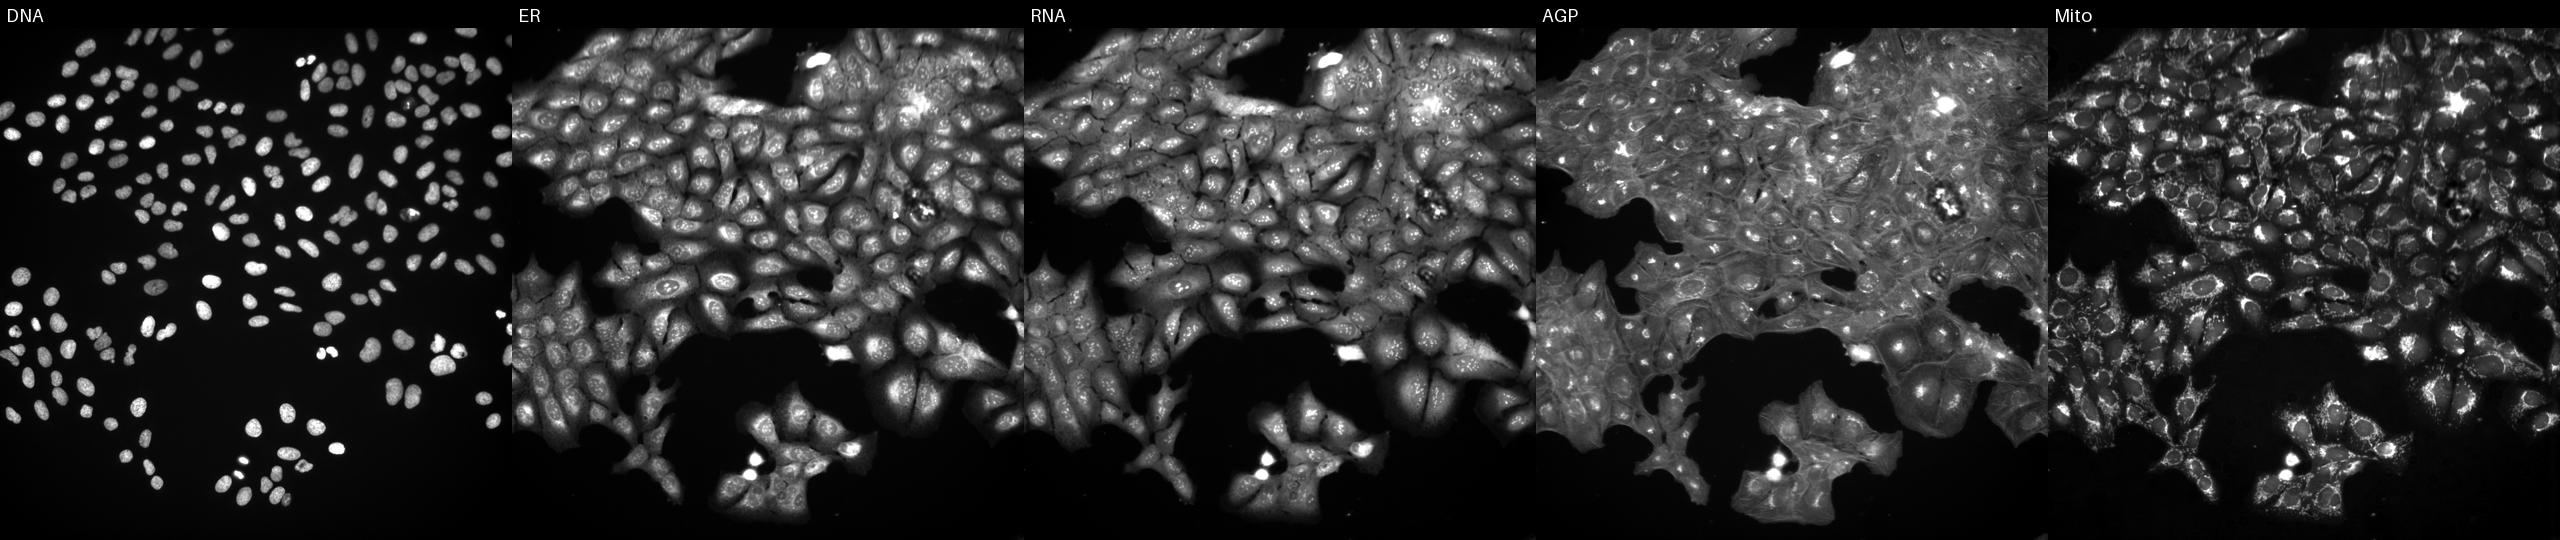
Five-channel Cell Painting image of U2OS cells exposed to a small-molecule compound (InChIKey PQHOFFHHEWXYJY-UHFFFAOYSA-N). Panels show, left to right, DNA (nuclei); ER (endoplasmic reticulum); RNA (nucleoli and cytoplasmic RNA); AGP (actin cytoskeleton, Golgi, and plasma membrane); Mito (mitochondria). Source 3, plate BR5867a3, well A10.